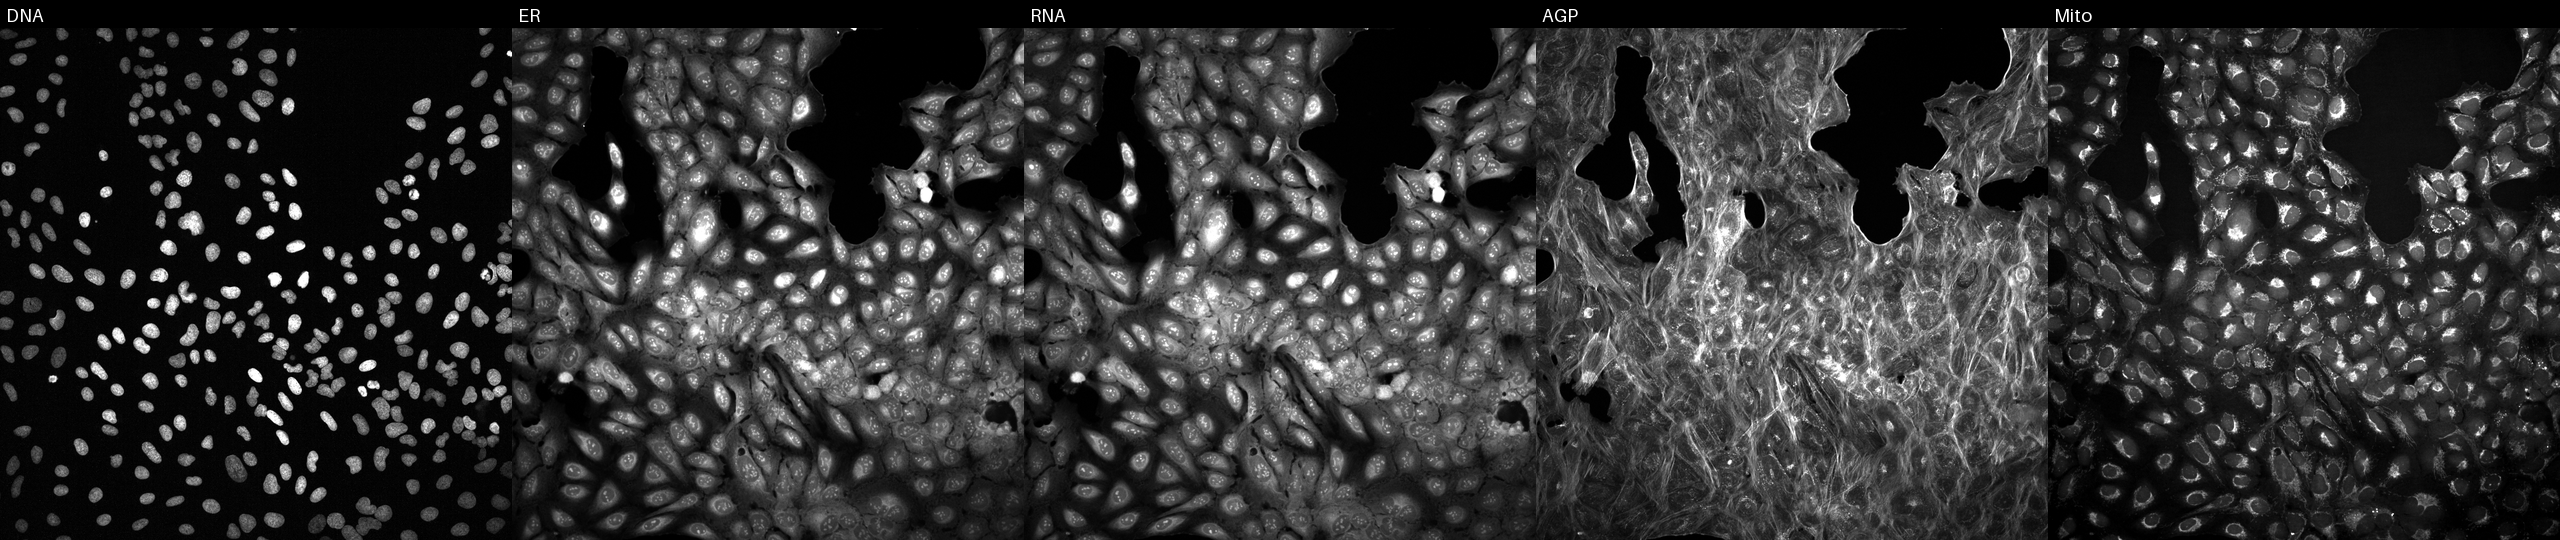
Five-channel Cell Painting image of U2OS cells with an unidentified perturbation (not annotated in JUMP metadata). From left to right: DNA, ER, RNA, AGP, and Mito.